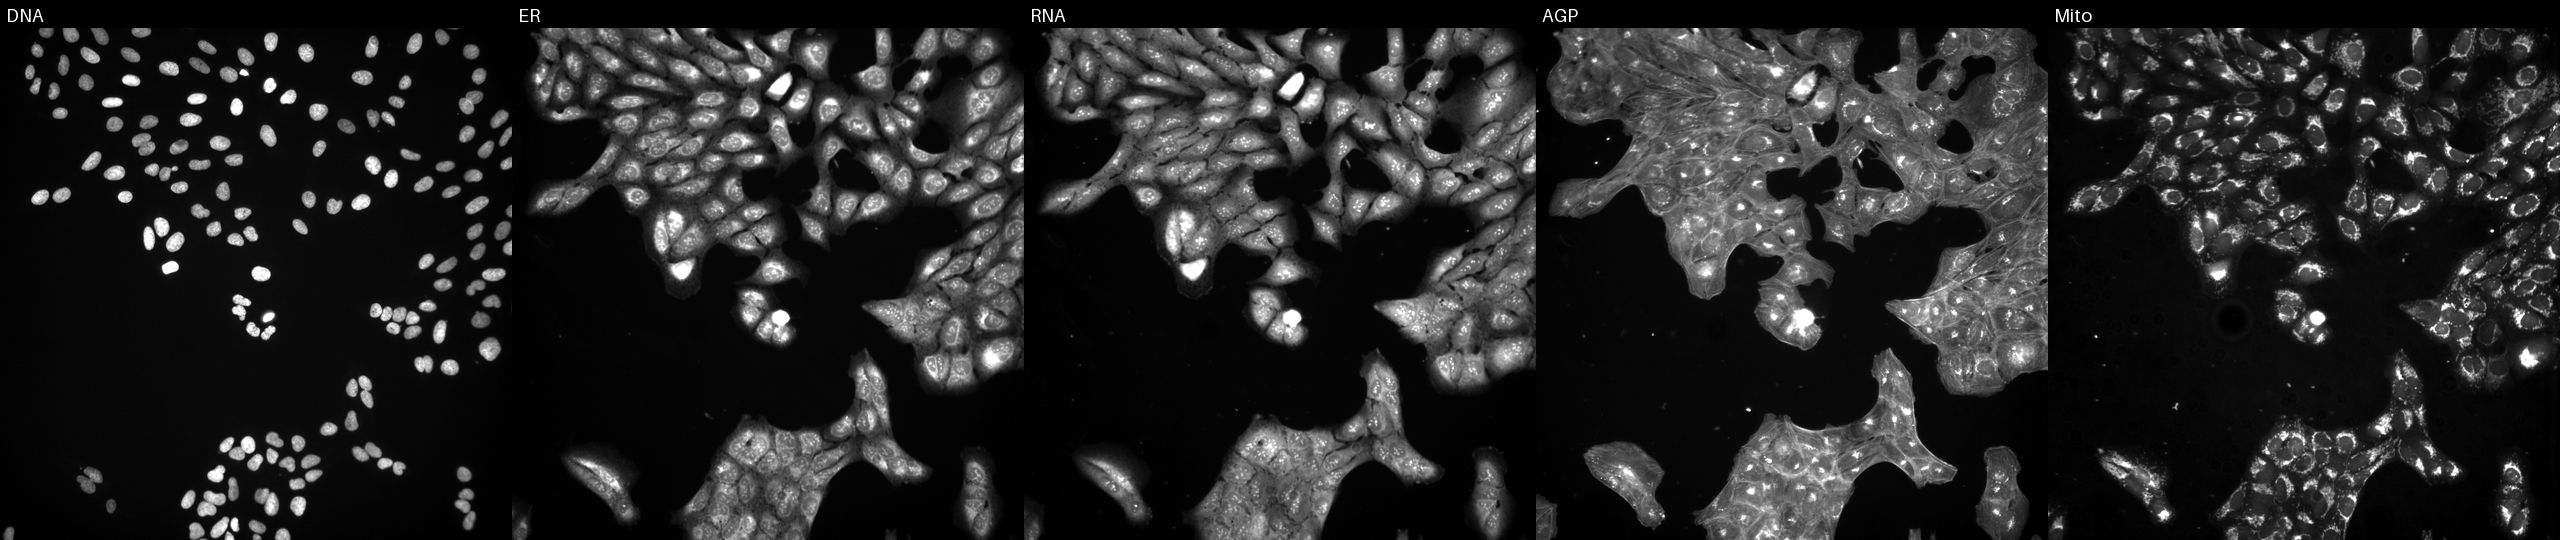
High-content fluorescence microscopy (Cell Painting). Cell line: U2OS. Perturbation: treated with a small-molecule compound (InChIKey XBYFVVDUKYUZCK-UHFFFAOYSA-N) (JUMP id JCP2022_102690). Channels (left→right): DNA (nuclei); ER (endoplasmic reticulum); RNA (nucleoli and cytoplasmic RNA); AGP (actin cytoskeleton, Golgi, and plasma membrane); Mito (mitochondria).